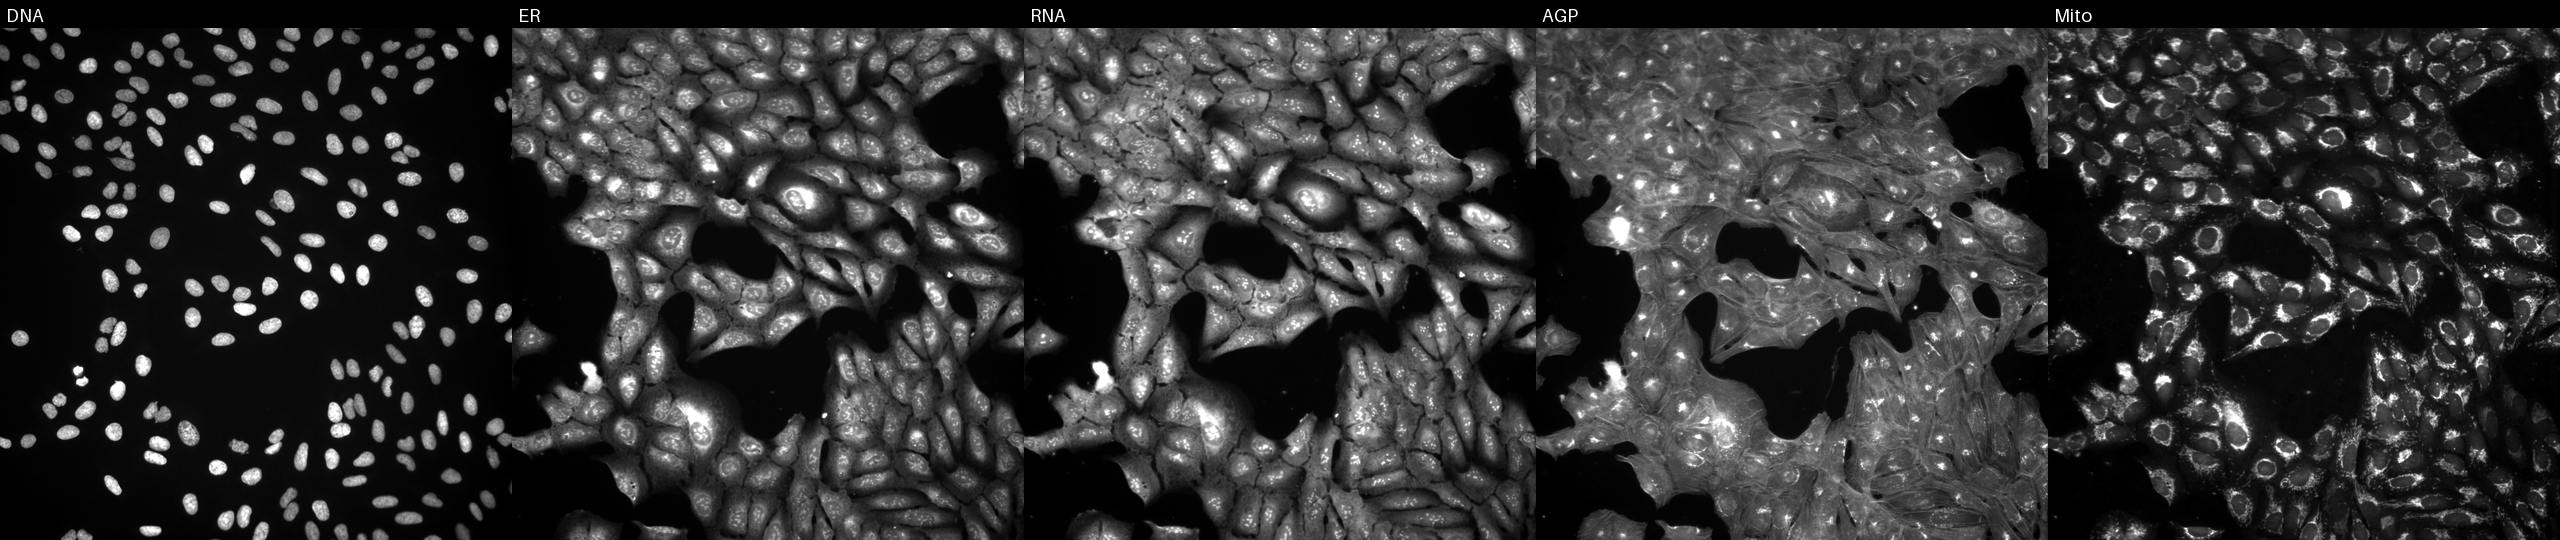
JUMP Cell Painting — TARGET2 plate. U2OS cells treated with DMSO vehicle only (negative control) (JUMP id JCP2022_033924). From left to right: Hoechst 33342, concanavalin A, SYTO 14, phalloidin and WGA, MitoTracker. Source 3, plate JCPQC052, well D06.